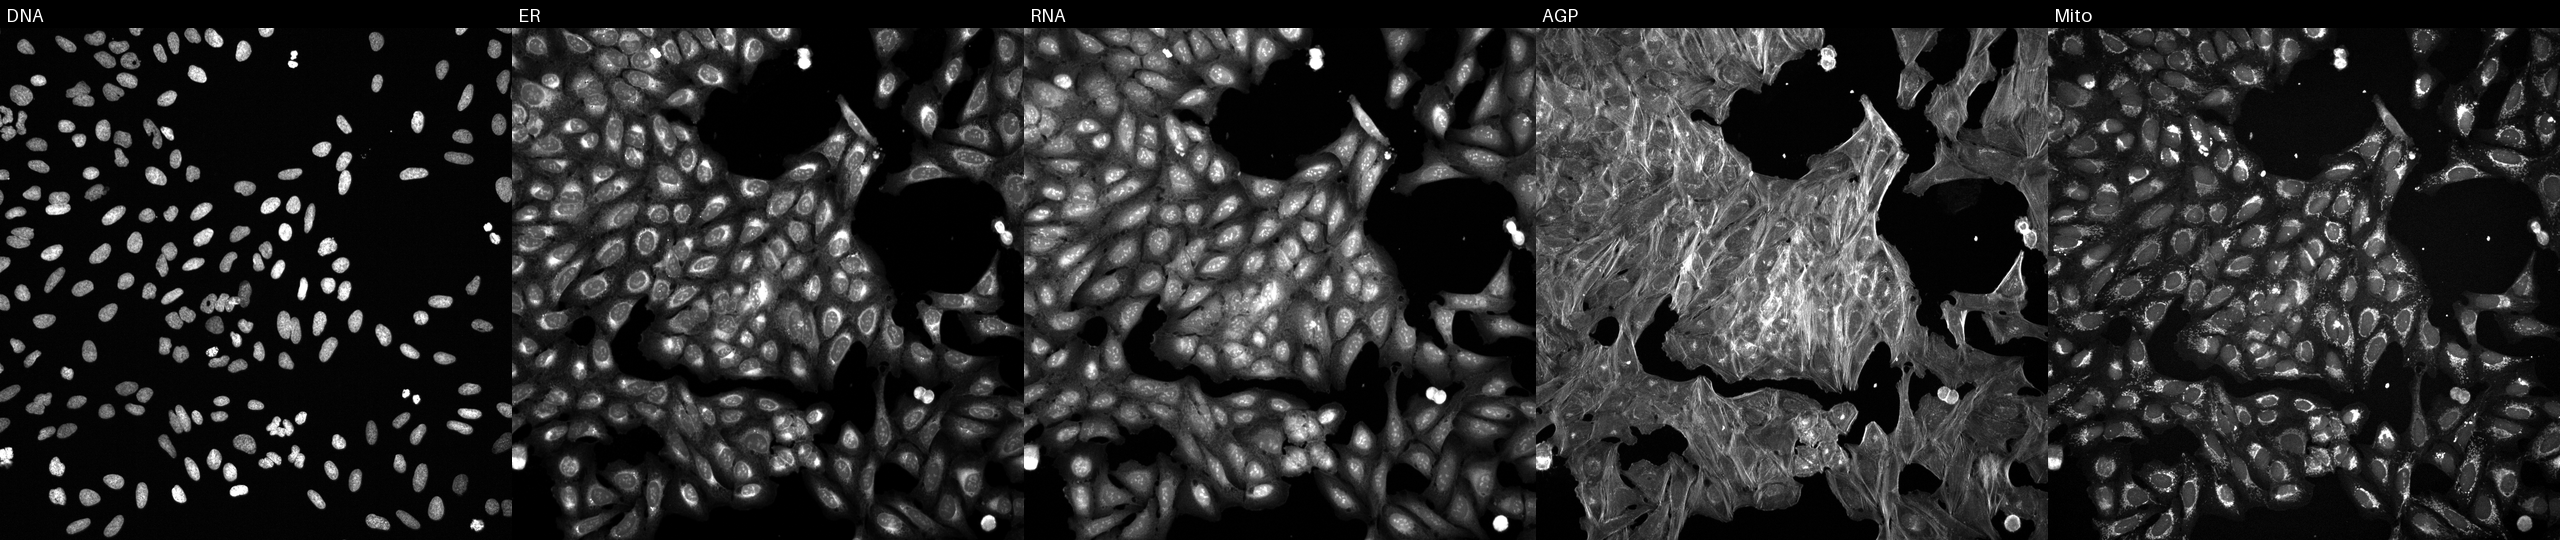
U2OS cells, Cell Painting assay, exposed to a small-molecule compound (InChIKey OWAINYKKQASDEI-UHFFFAOYSA-N) (JUMP id JCP2022_066513). From left to right: DNA, ER, RNA, AGP, and Mito. Each panel is percentile-stretched 16-bit fluorescence. Source 6, plate 110000293082, well K10.